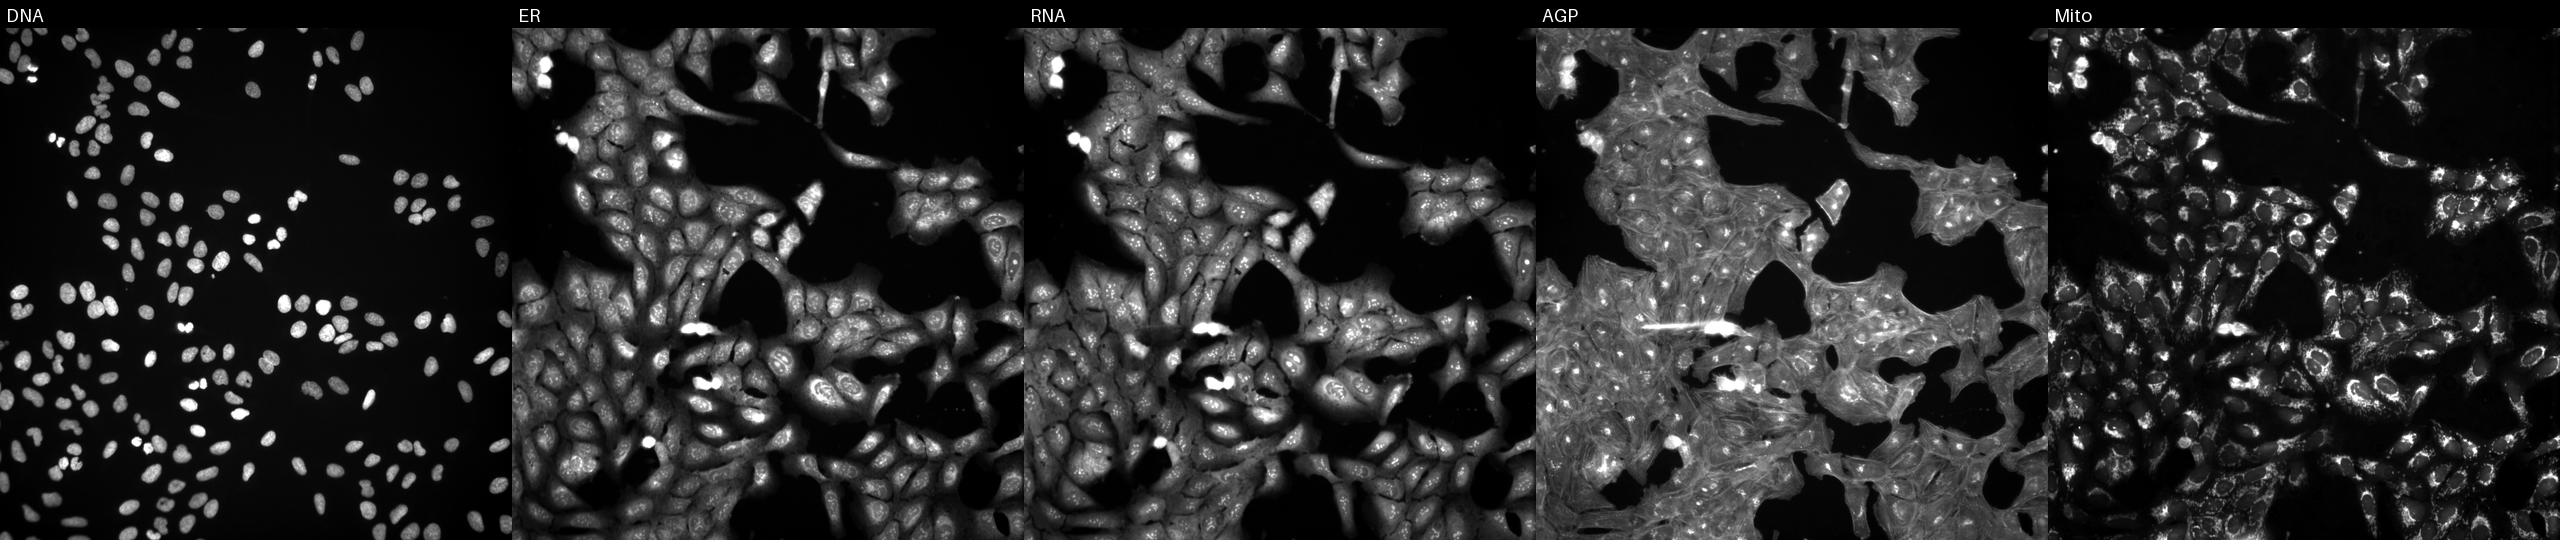
The five panels, left to right, show Hoechst 33342, concanavalin A, SYTO 14, phalloidin and WGA, MitoTracker. U2OS osteosarcoma cells exposed to a small-molecule compound (JUMP id JCP2022_031861). Cell Painting assay, JUMP-CP dataset. Source 3, plate JCPQC051, well K18.